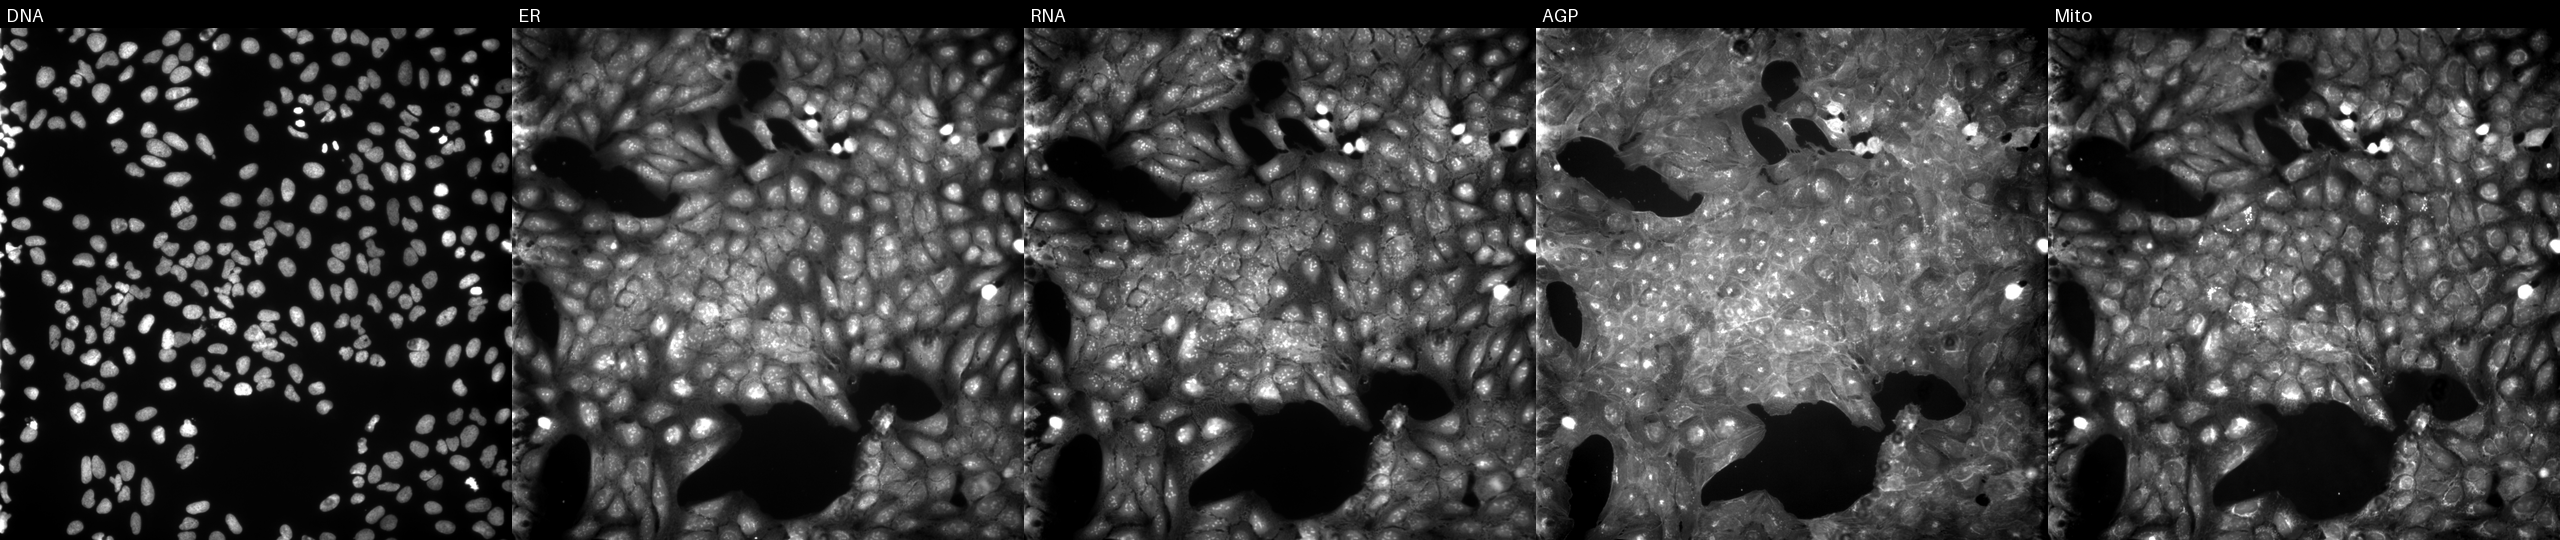
U2OS cells, Cell Painting assay, exposed to a small-molecule compound (JUMP id JCP2022_037845). The five panels, left to right, show DNA, ER, RNA, AGP, and Mito. Each panel is percentile-stretched 16-bit fluorescence.